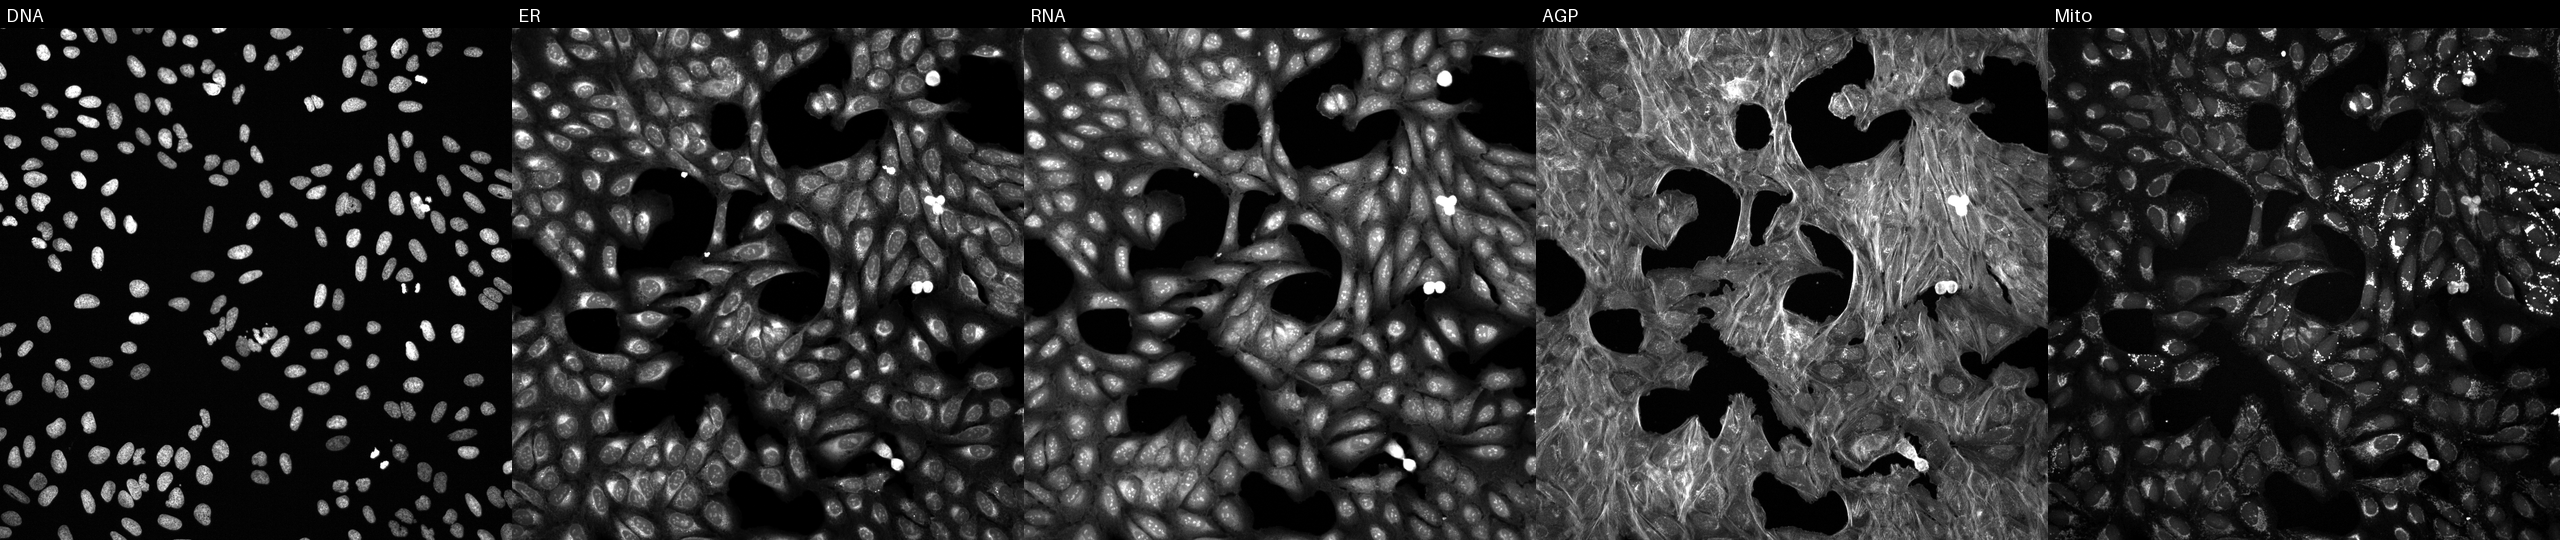
Panels show, left to right, DNA, ER, RNA, AGP, and Mito. U2OS osteosarcoma cells treated with a small-molecule compound (InChIKey PPDUBMBMEQKRBI-UHFFFAOYSA-N) [SMILES: CC(C)CN=c1ccc(C(=O)N2CCC(CN3CCCC3=O)CC2)c[nH]1]. Cell Painting assay, JUMP-CP dataset. Source 6, plate 110000293082, well A07.